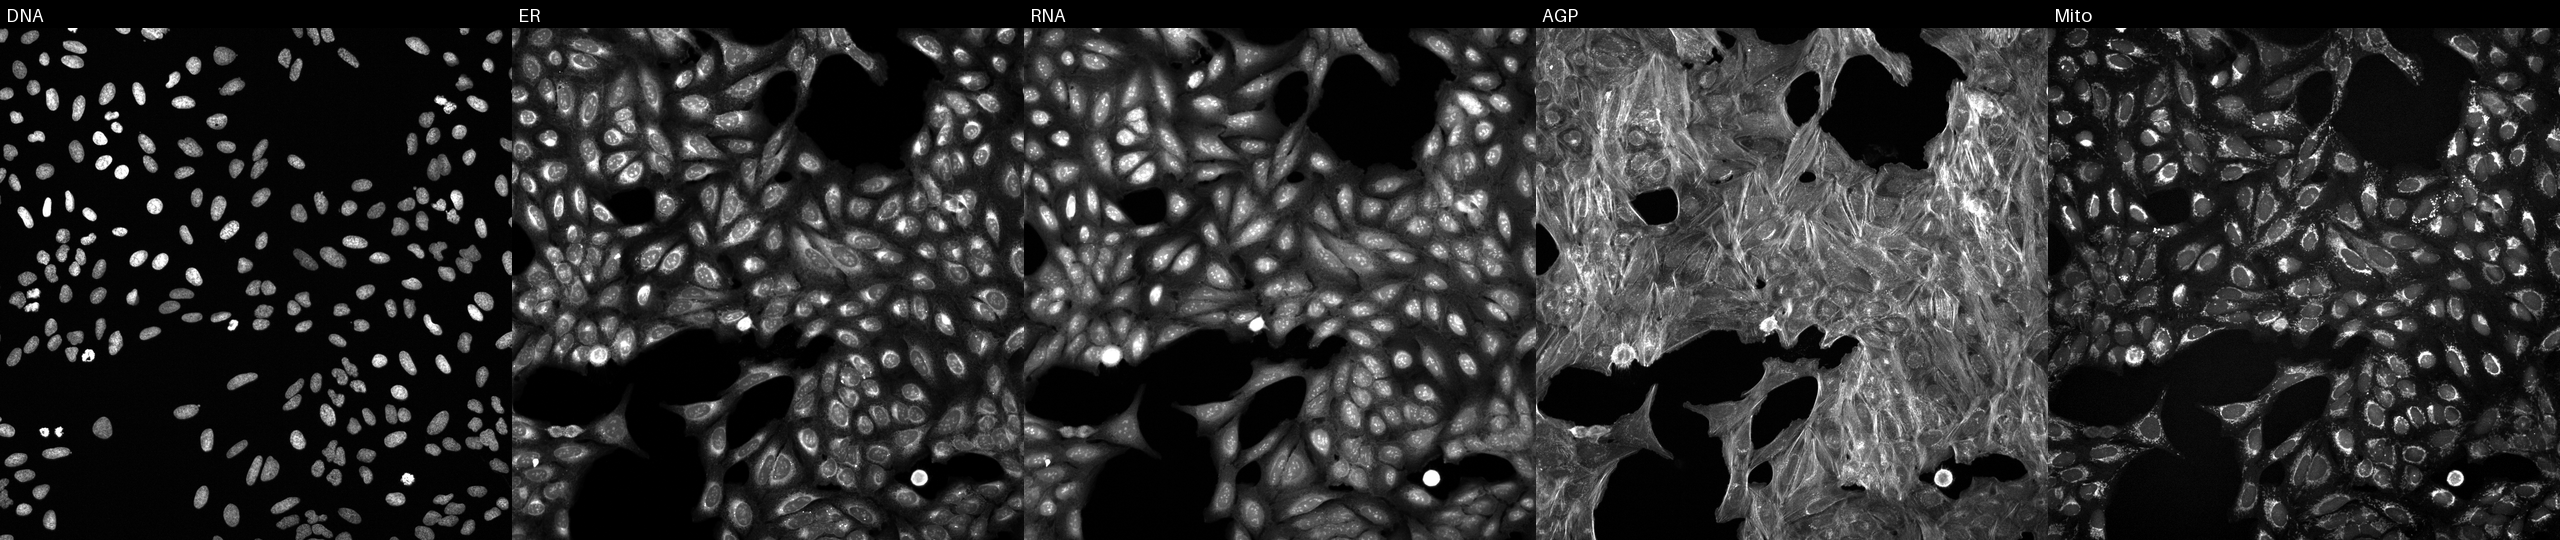
Panels show, left to right, DNA (nuclei); ER (endoplasmic reticulum); RNA (nucleoli and cytoplasmic RNA); AGP (actin cytoskeleton, Golgi, and plasma membrane); Mito (mitochondria). U2OS osteosarcoma cells exposed to a small-molecule compound (InChIKey IGUOXLCJZMXAQR-UHFFFAOYSA-N). Cell Painting assay, JUMP-CP dataset. Source 6, plate 110000293082, well C11.